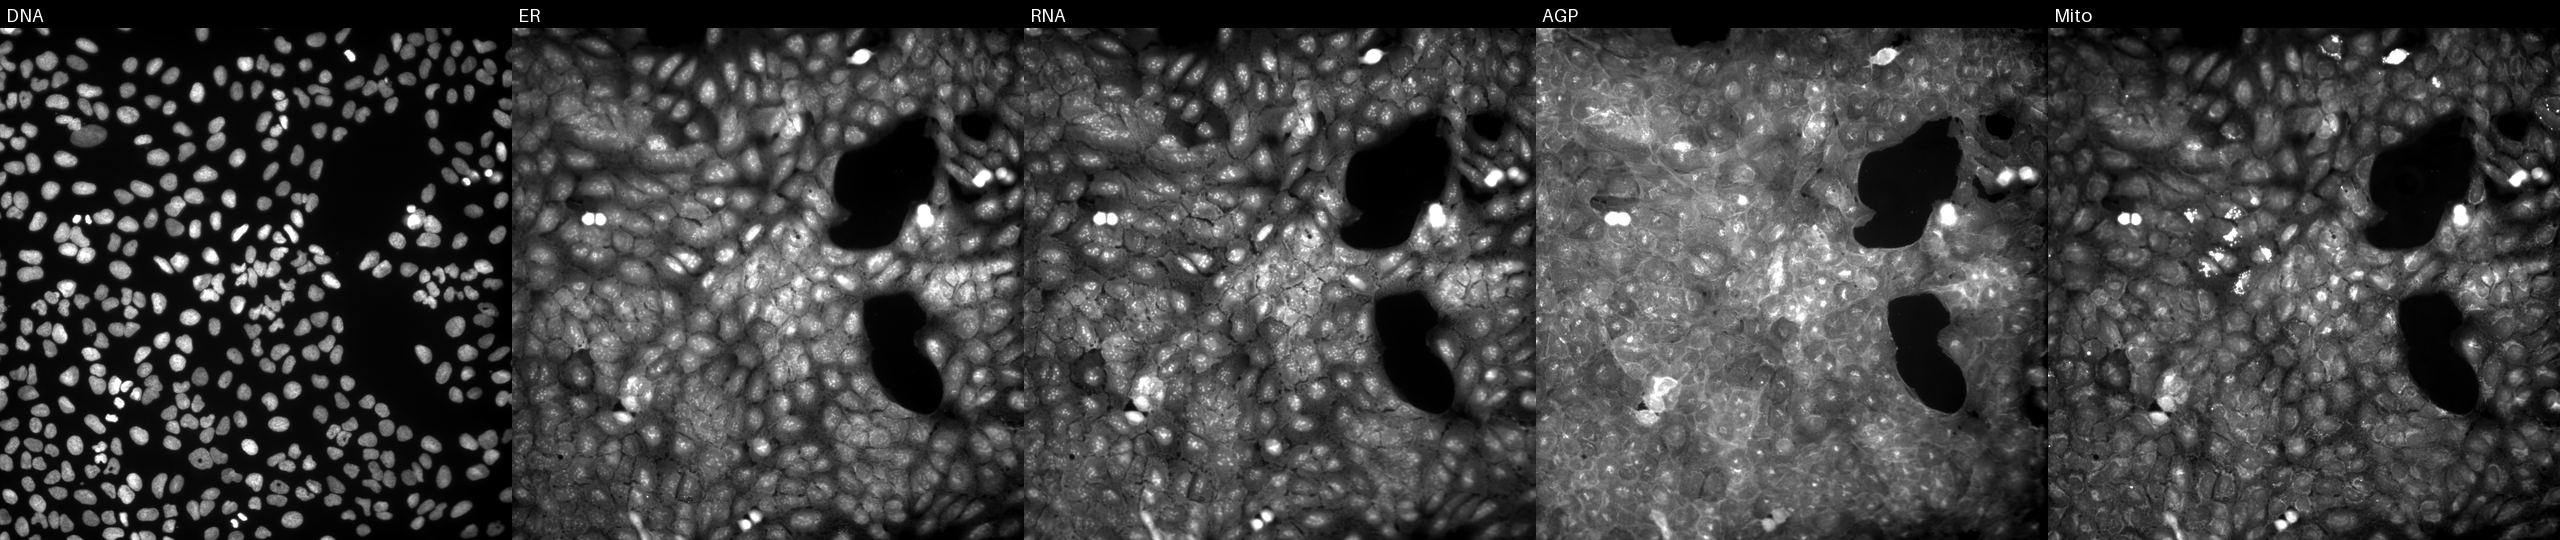
JUMP Cell Painting — COMPOUND plate. U2OS cells exposed to a small-molecule compound. The five panels, left to right, show Hoechst 33342, concanavalin A, SYTO 14, phalloidin and WGA, MitoTracker.